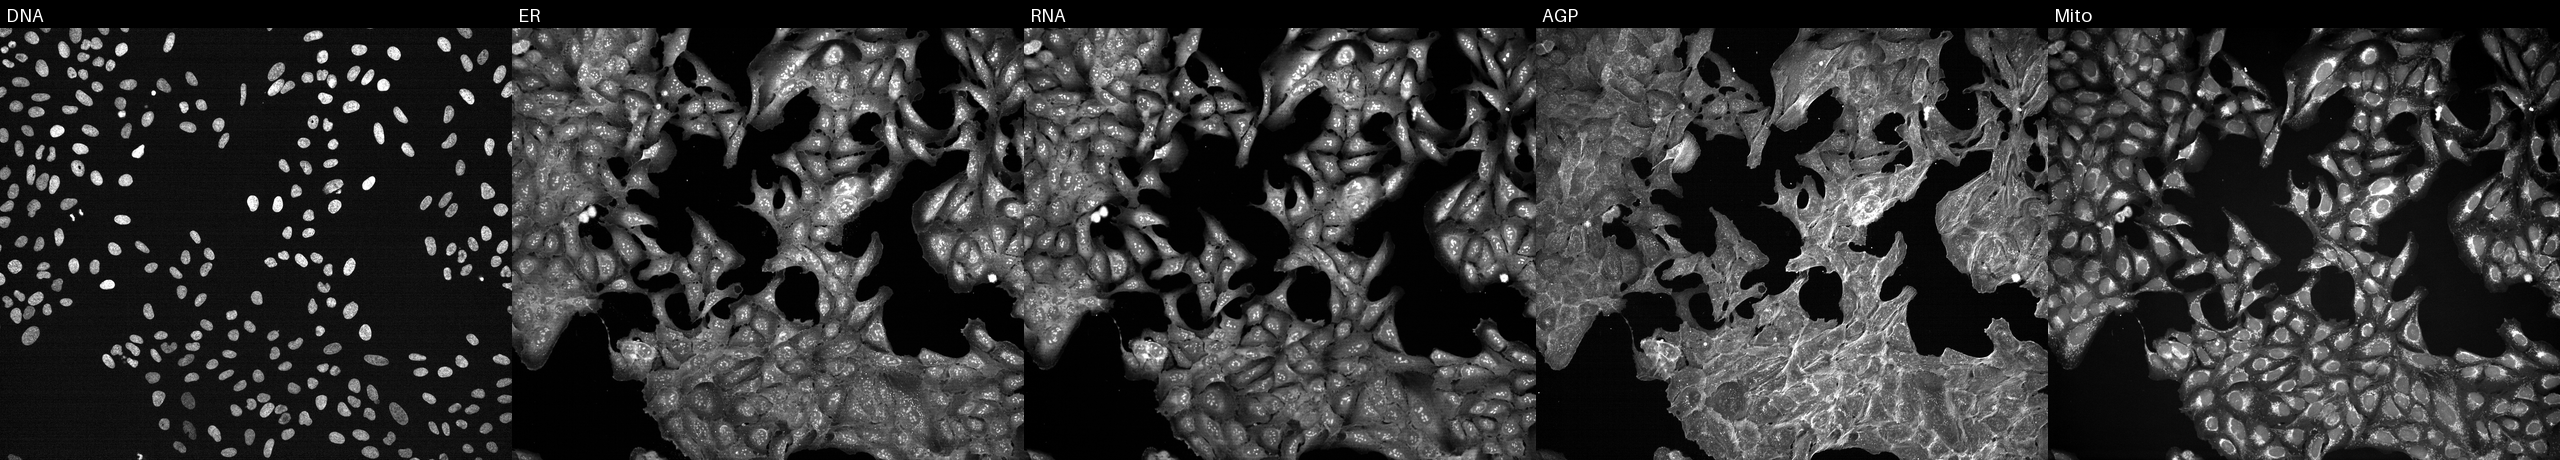
U2OS cells, Cell Painting assay, exposed to a small-molecule compound (InChIKey HKQYGTCOTHHOMP-UHFFFAOYSA-N). The five panels, left to right, show DNA (nuclei); ER (endoplasmic reticulum); RNA (nucleoli and cytoplasmic RNA); AGP (actin cytoskeleton, Golgi, and plasma membrane); Mito (mitochondria). Each panel is percentile-stretched 16-bit fluorescence.